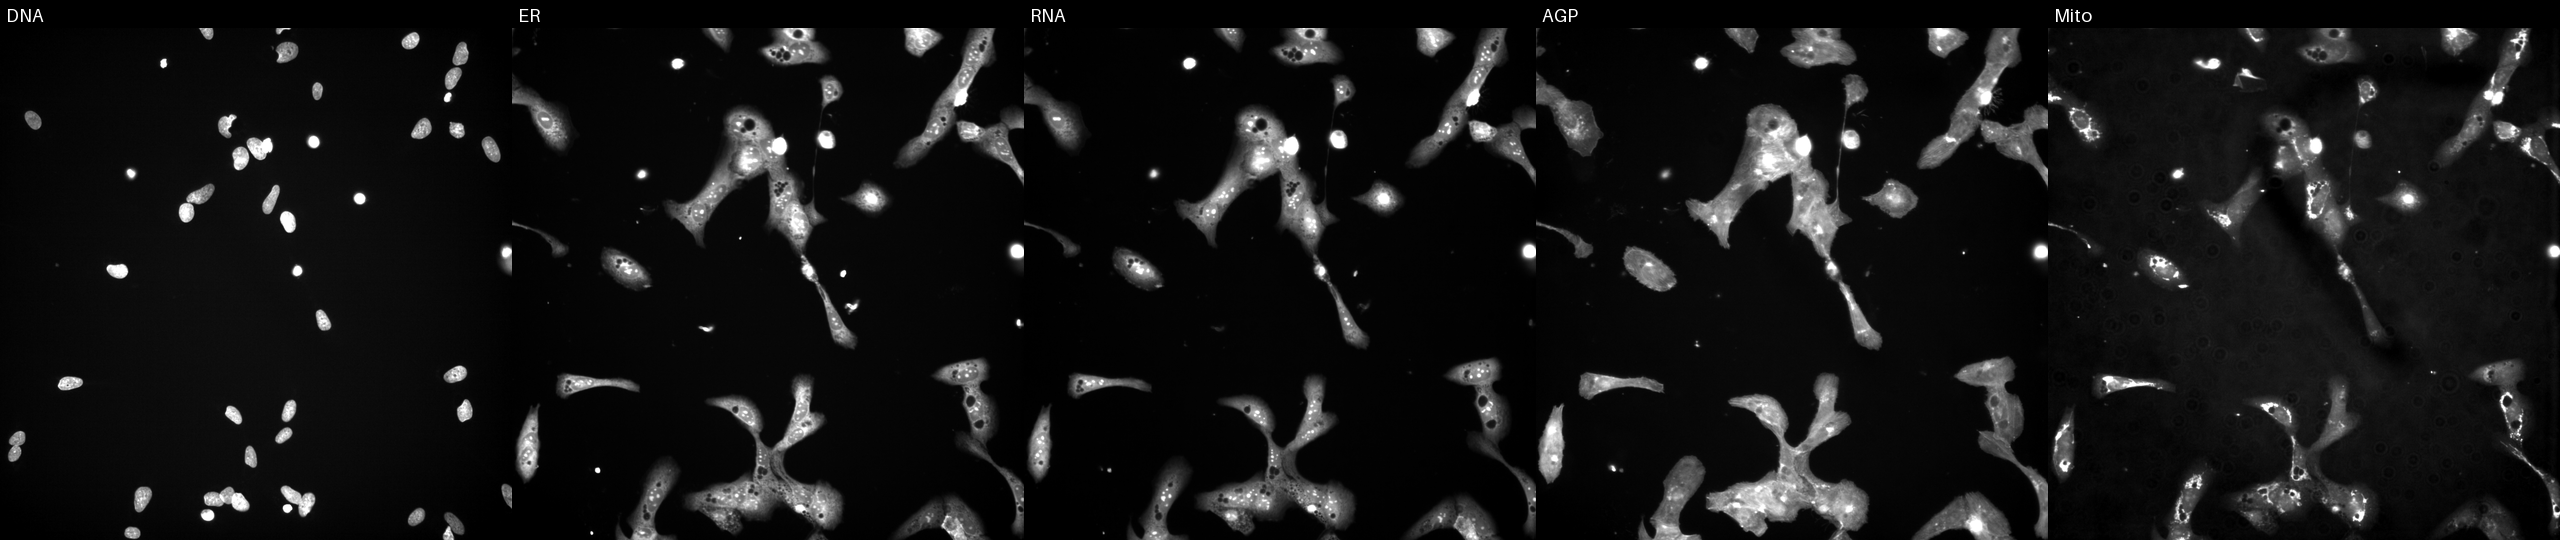
JUMP Cell Painting — TARGET2 plate. U2OS cells perturbed with a small-molecule compound (InChIKey MNYJJHBAEYKXEG-UHFFFAOYSA-N). Channels (left→right): DNA, ER, RNA, AGP, and Mito.